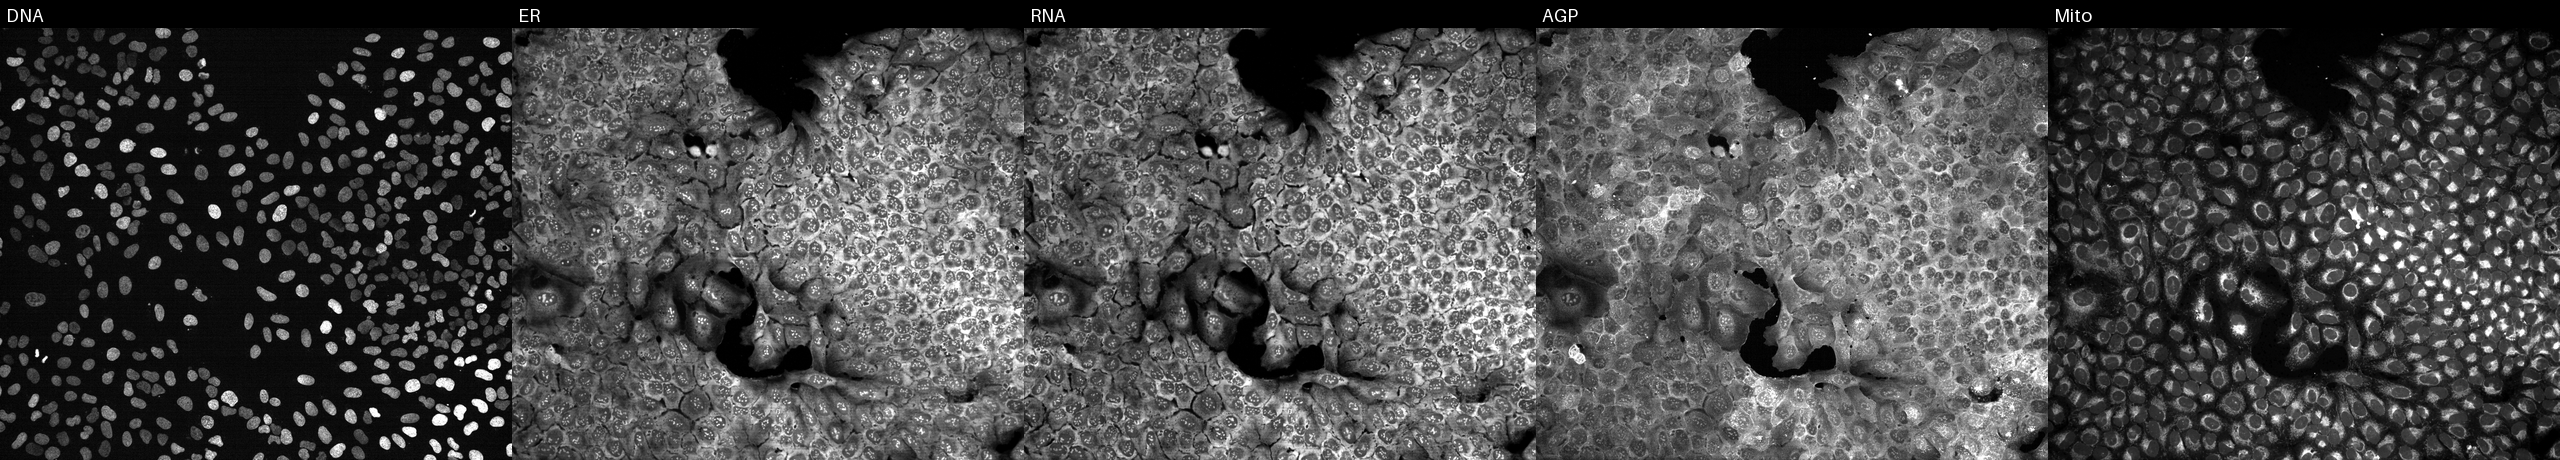
JUMP Cell Painting — CRISPR plate. U2OS cells with HBE1 knocked out by CRISPR. The five panels, left to right, show DNA, ER, RNA, AGP, and Mito.